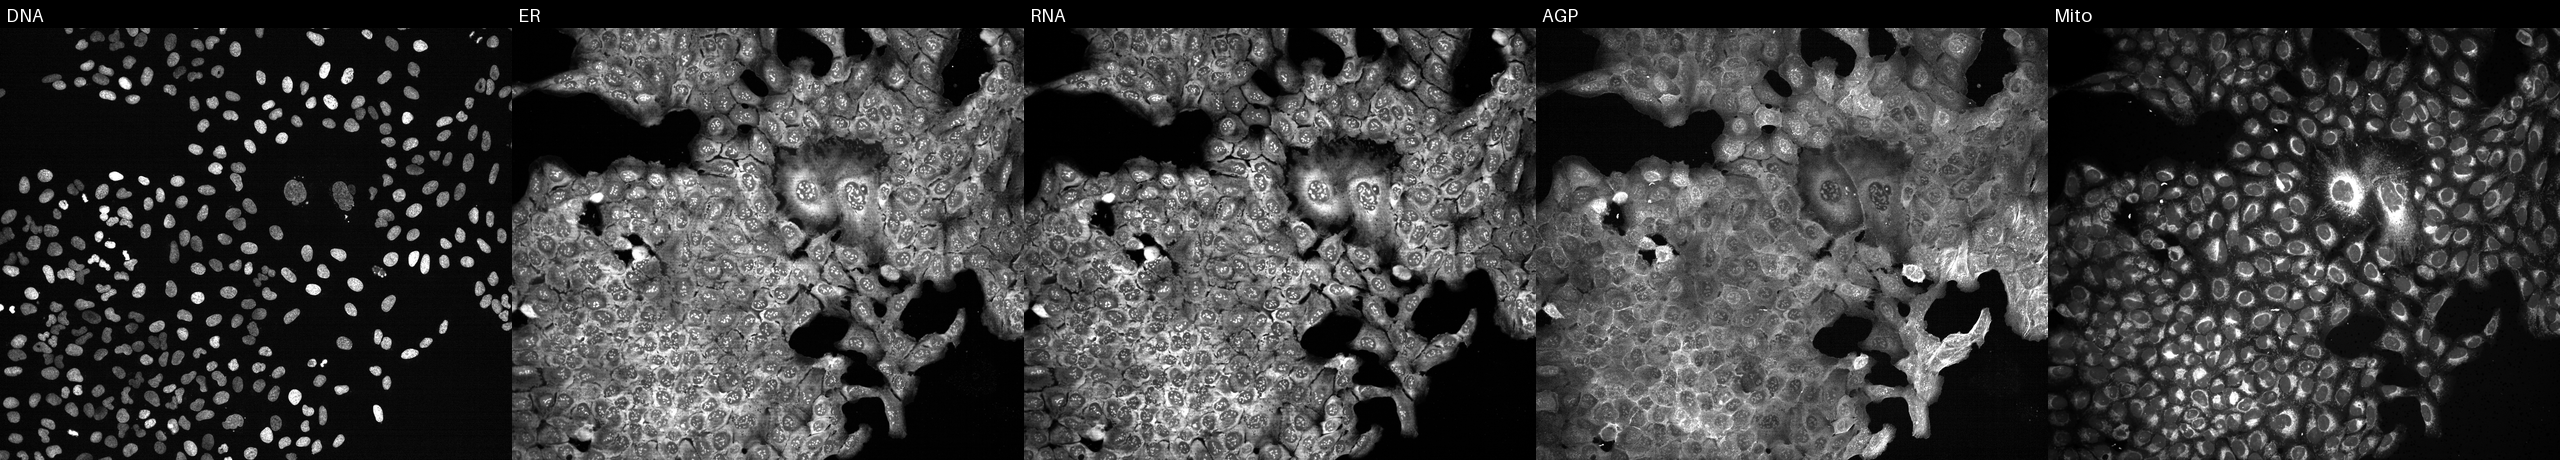
Five-channel Cell Painting image of U2OS cells CRISPR-edited to disrupt HLCS. Channels (left→right): DNA, ER, RNA, AGP, and Mito.